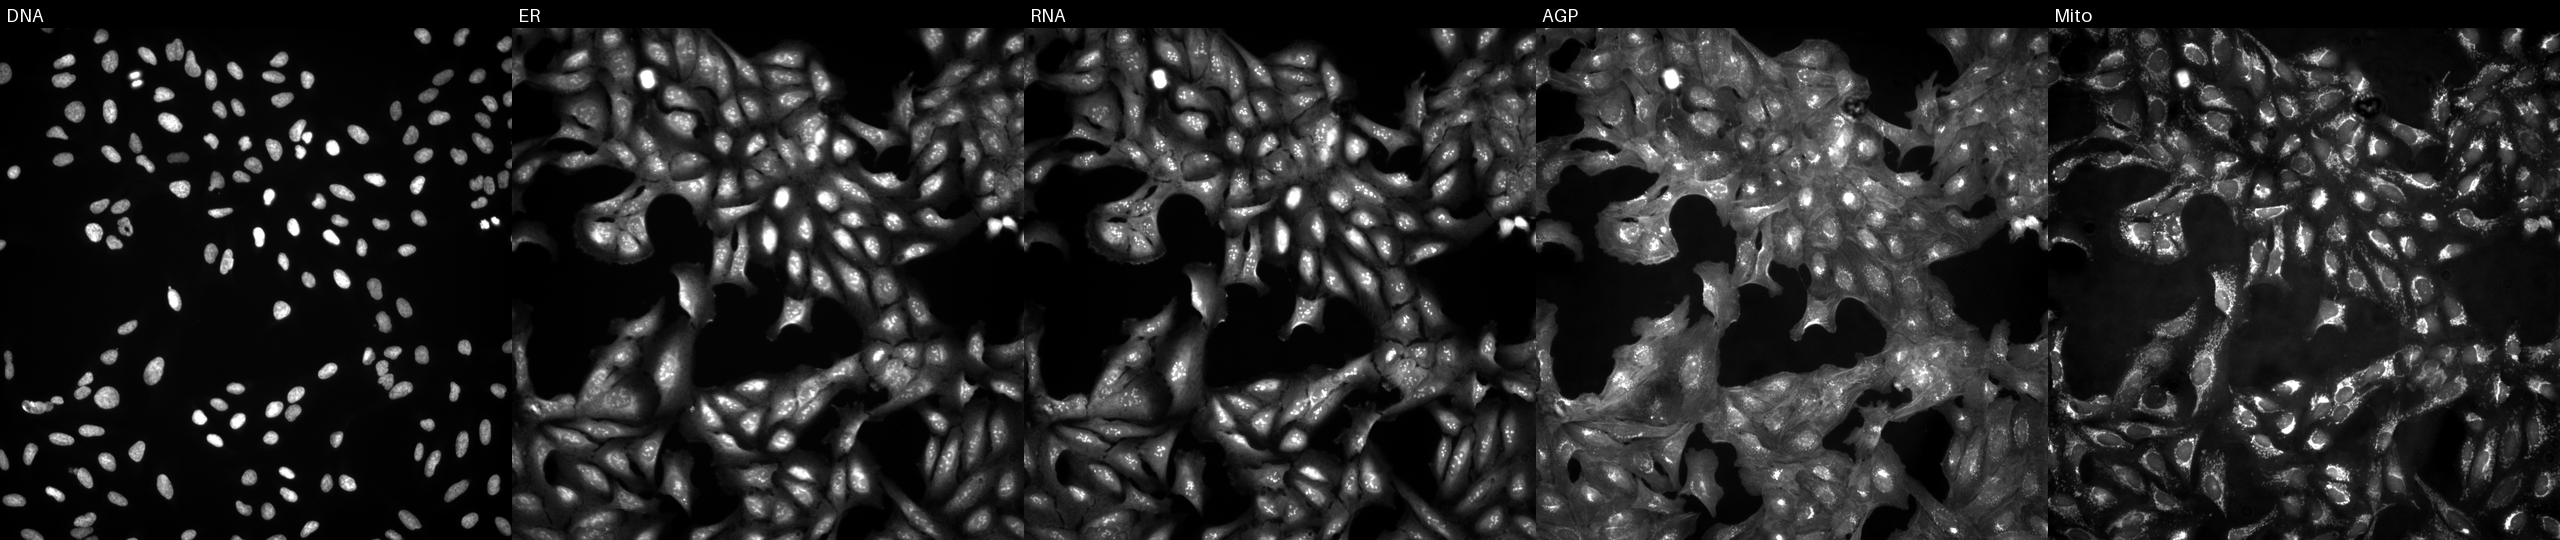
High-content fluorescence microscopy (Cell Painting). Cell line: U2OS. Perturbation: in an empty control well (no perturbation). Channels (left→right): DNA (nuclei); ER (endoplasmic reticulum); RNA (nucleoli and cytoplasmic RNA); AGP (actin cytoskeleton, Golgi, and plasma membrane); Mito (mitochondria).